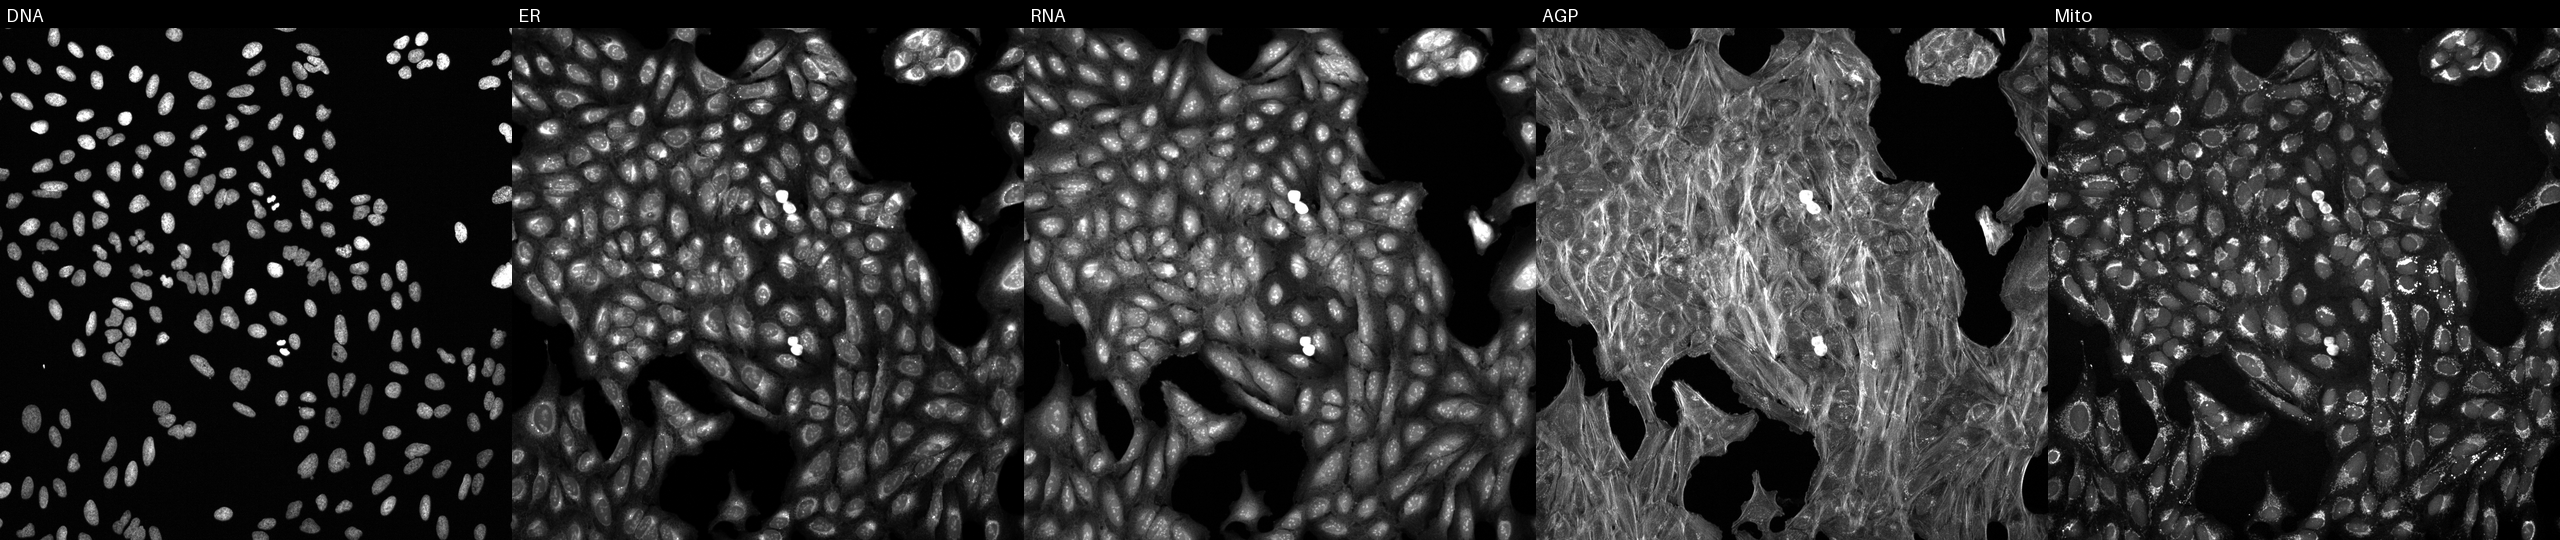
JUMP Cell Painting — COMPOUND plate. U2OS cells perturbed with a small-molecule compound (JUMP id JCP2022_044792). From left to right: Hoechst 33342, concanavalin A, SYTO 14, phalloidin and WGA, MitoTracker.